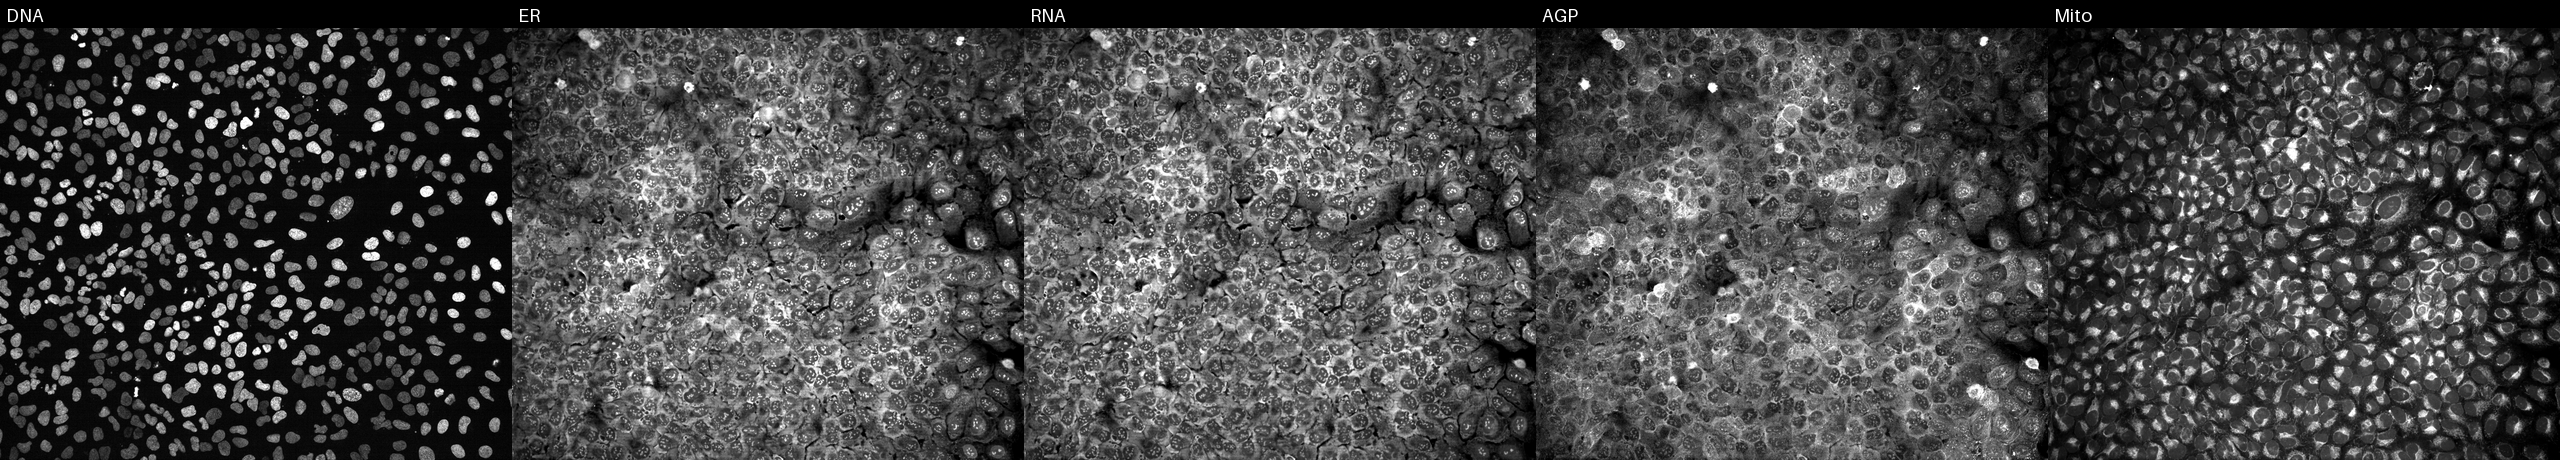
U2OS cells, Cell Painting assay, with SLC6A6 knocked out by CRISPR (JUMP id JCP2022_806578). Channels (left→right): Hoechst 33342, concanavalin A, SYTO 14, phalloidin and WGA, MitoTracker. Each panel is percentile-stretched 16-bit fluorescence. Source 13, plate CP-CC9-R4-03, well M08.